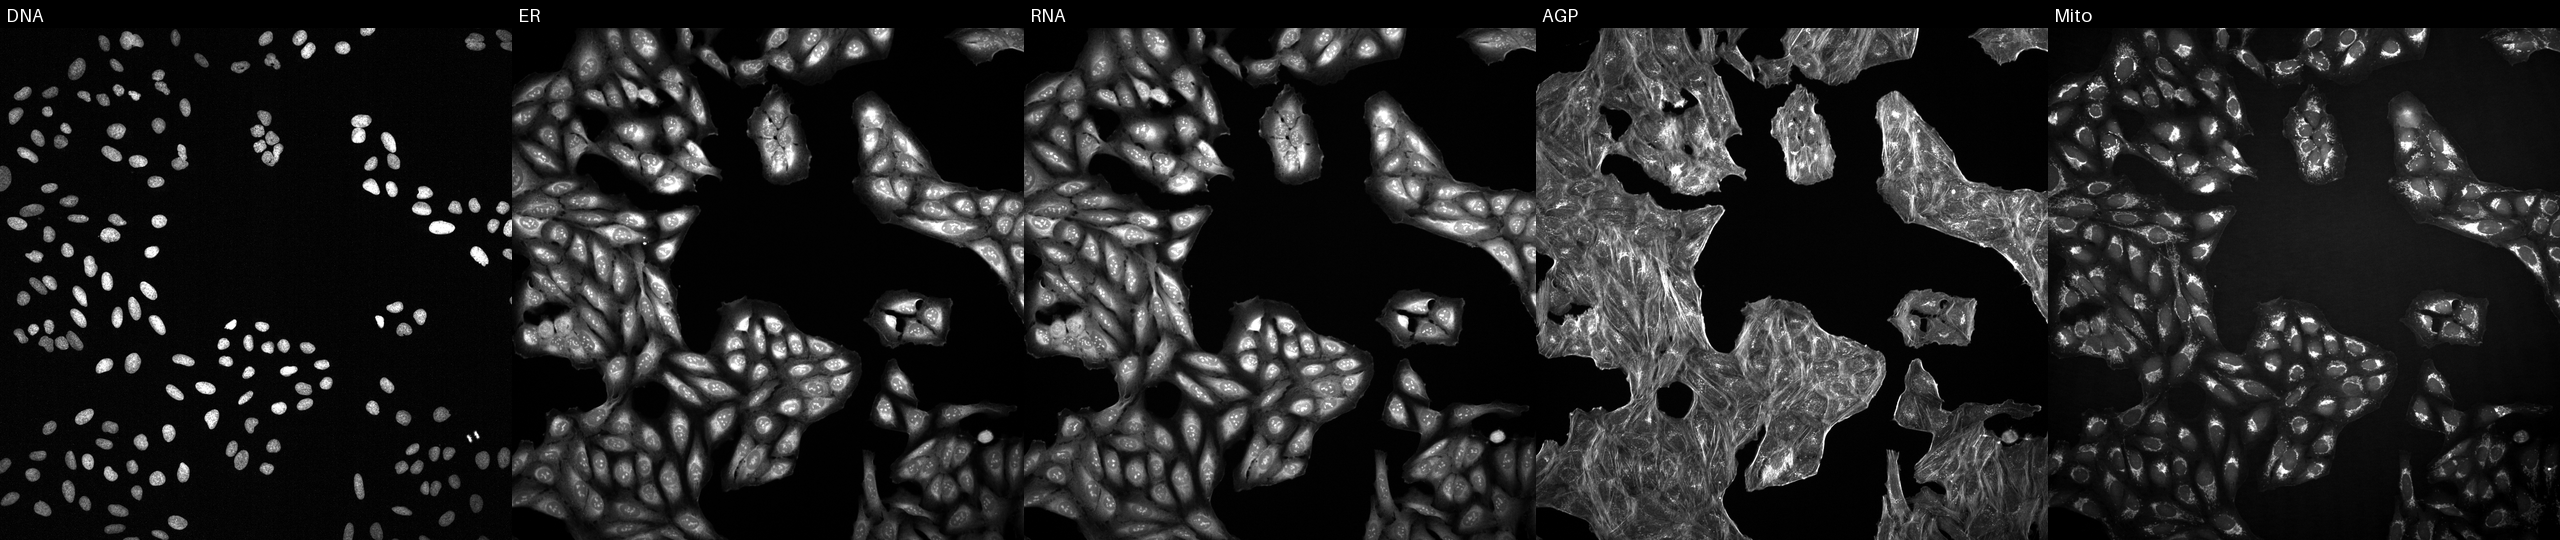
High-content fluorescence microscopy (Cell Painting). Cell line: U2OS. Perturbation: treated with a small-molecule compound (InChIKey VWRNSPMKSCAXQZ-UHFFFAOYSA-N) (JUMP id JCP2022_096792). From left to right: DNA, ER, RNA, AGP, and Mito. Source 2, plate 1053601756, well M16.